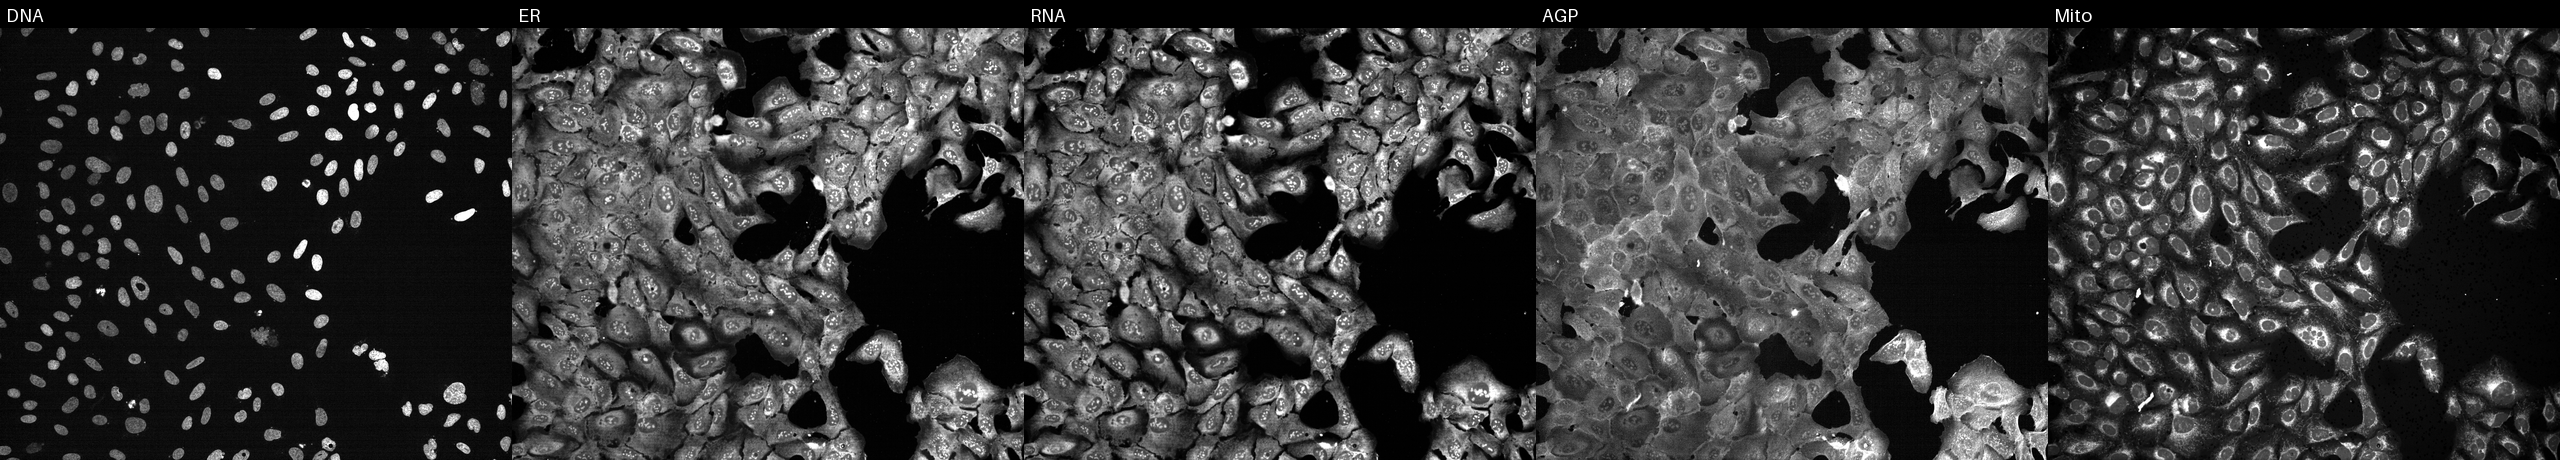
Five-channel Cell Painting image of U2OS cells CRISPR-edited to disrupt EIF1 (JUMP id JCP2022_802040). The five panels, left to right, show Hoechst 33342, concanavalin A, SYTO 14, phalloidin and WGA, MitoTracker.